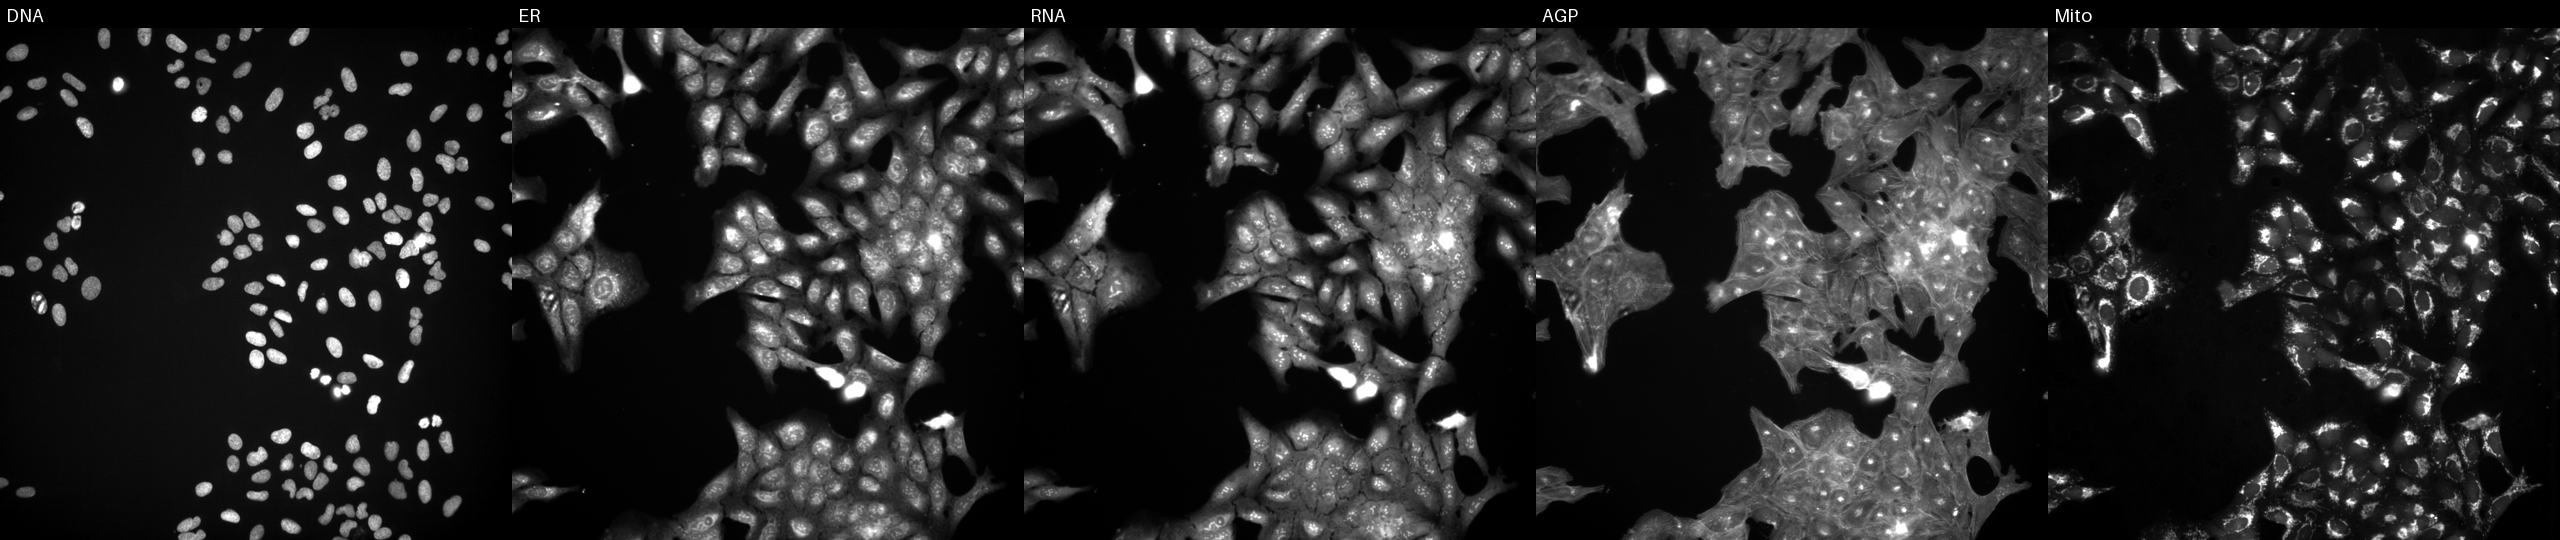
Five-channel Cell Painting image of U2OS cells exposed to DMSO alone as a negative control. Panels show, left to right, DNA (nuclei); ER (endoplasmic reticulum); RNA (nucleoli and cytoplasmic RNA); AGP (actin cytoskeleton, Golgi, and plasma membrane); Mito (mitochondria).